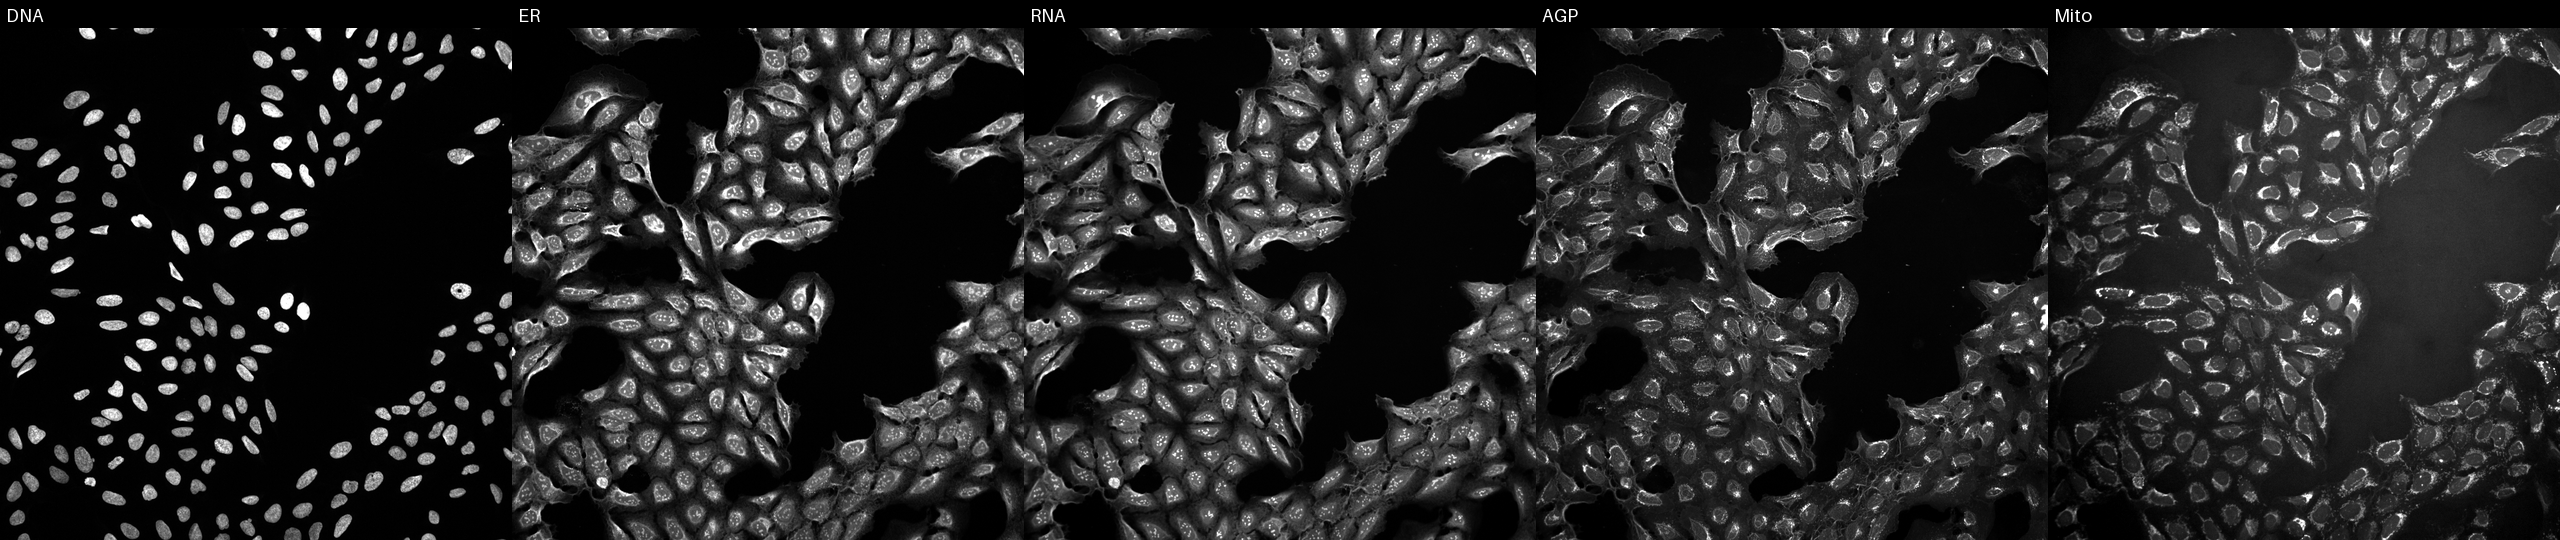
U2OS cells, Cell Painting assay, treated with a small-molecule compound [SMILES: CN(C)c1ccc(O)c2c1CC1CC3C(N(C)C)C(=O)C(C(N)=O)C(=O)C3(O)C(=O)C1C2=O] (JUMP id JCP2022_116749). Channels (left→right): DNA (nuclei); ER (endoplasmic reticulum); RNA (nucleoli and cytoplasmic RNA); AGP (actin cytoskeleton, Golgi, and plasma membrane); Mito (mitochondria). Each panel is percentile-stretched 16-bit fluorescence.